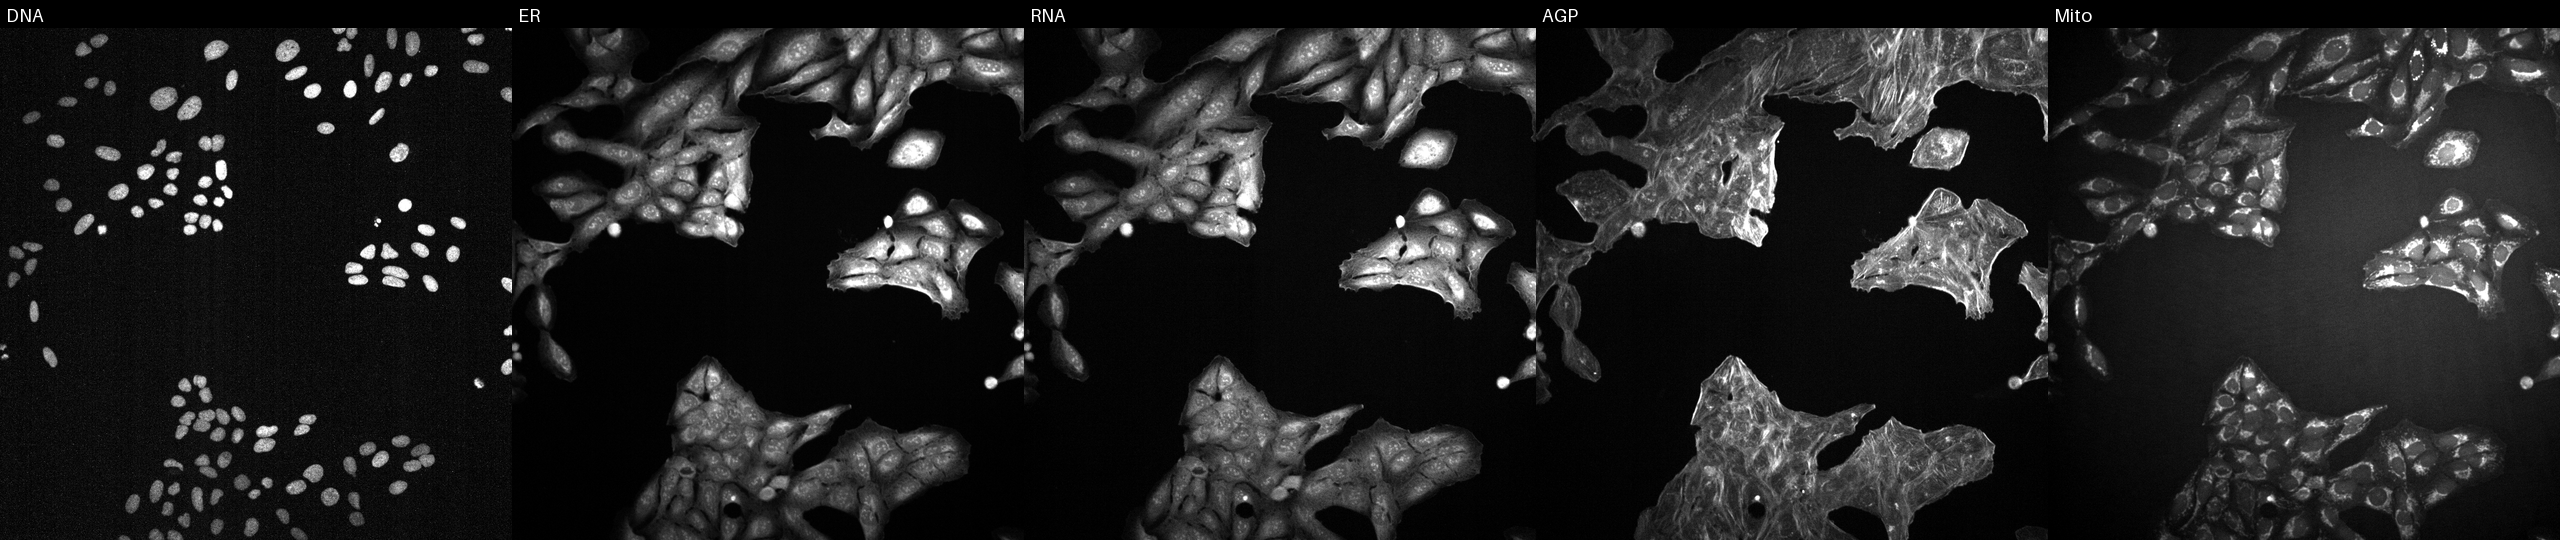
JUMP Cell Painting — TARGET2 plate. U2OS cells exposed to DMSO alone as a negative control (JUMP id JCP2022_033924). From left to right: DNA (nuclei); ER (endoplasmic reticulum); RNA (nucleoli and cytoplasmic RNA); AGP (actin cytoskeleton, Golgi, and plasma membrane); Mito (mitochondria). Source 2, plate 1053599503, well K07.